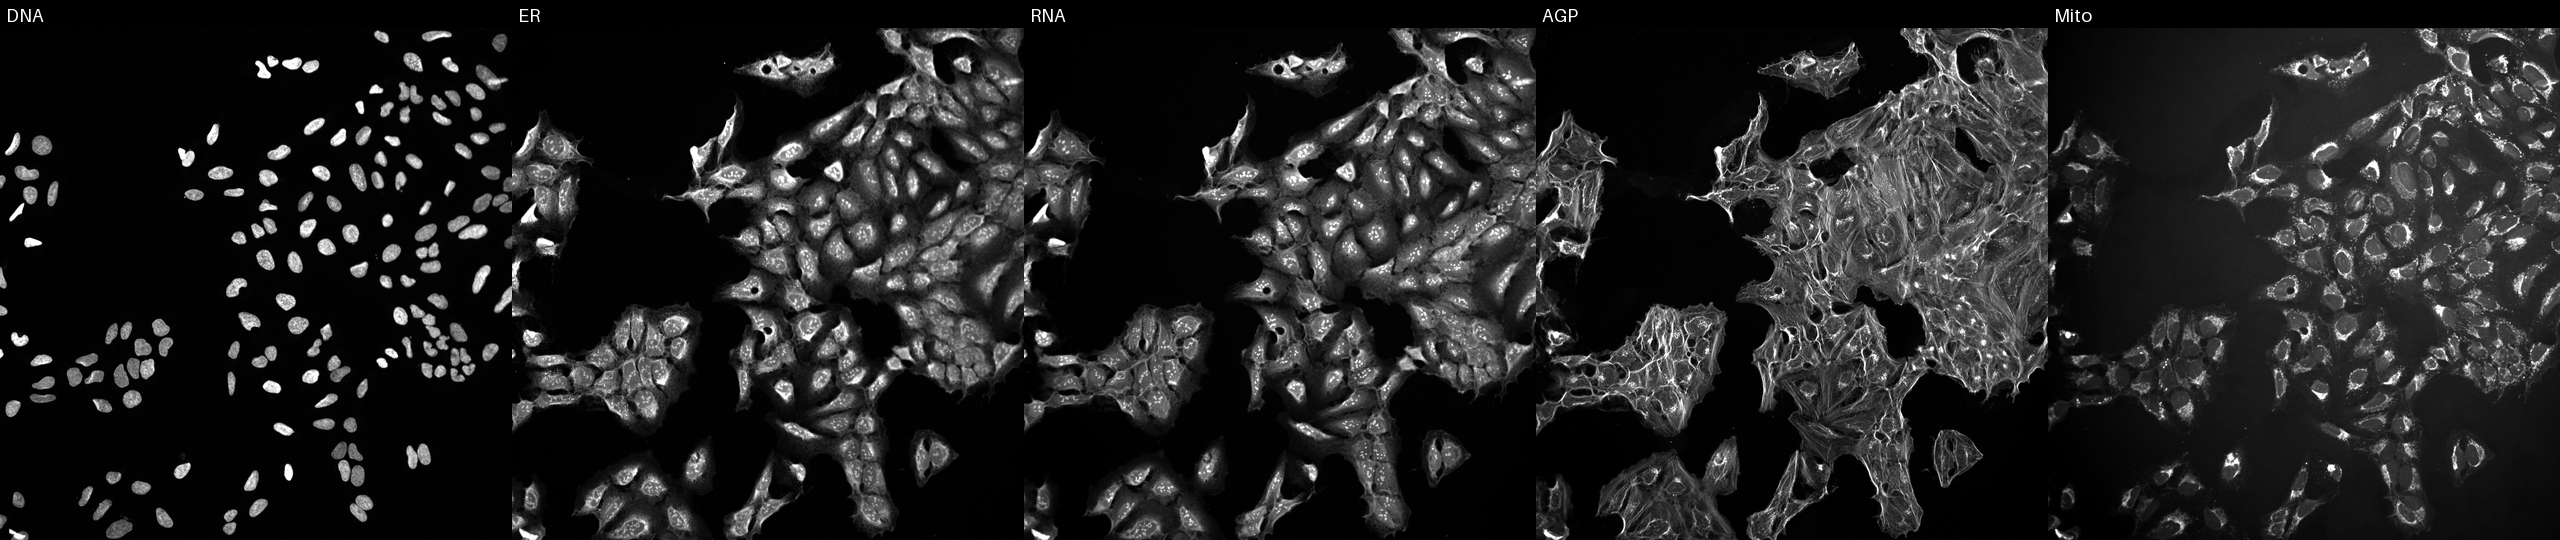
Five-channel Cell Painting image of U2OS cells treated with a small-molecule compound (InChIKey XRKYMMUGXMWDAO-UHFFFAOYSA-N). Channels (left→right): DNA, ER, RNA, AGP, and Mito.